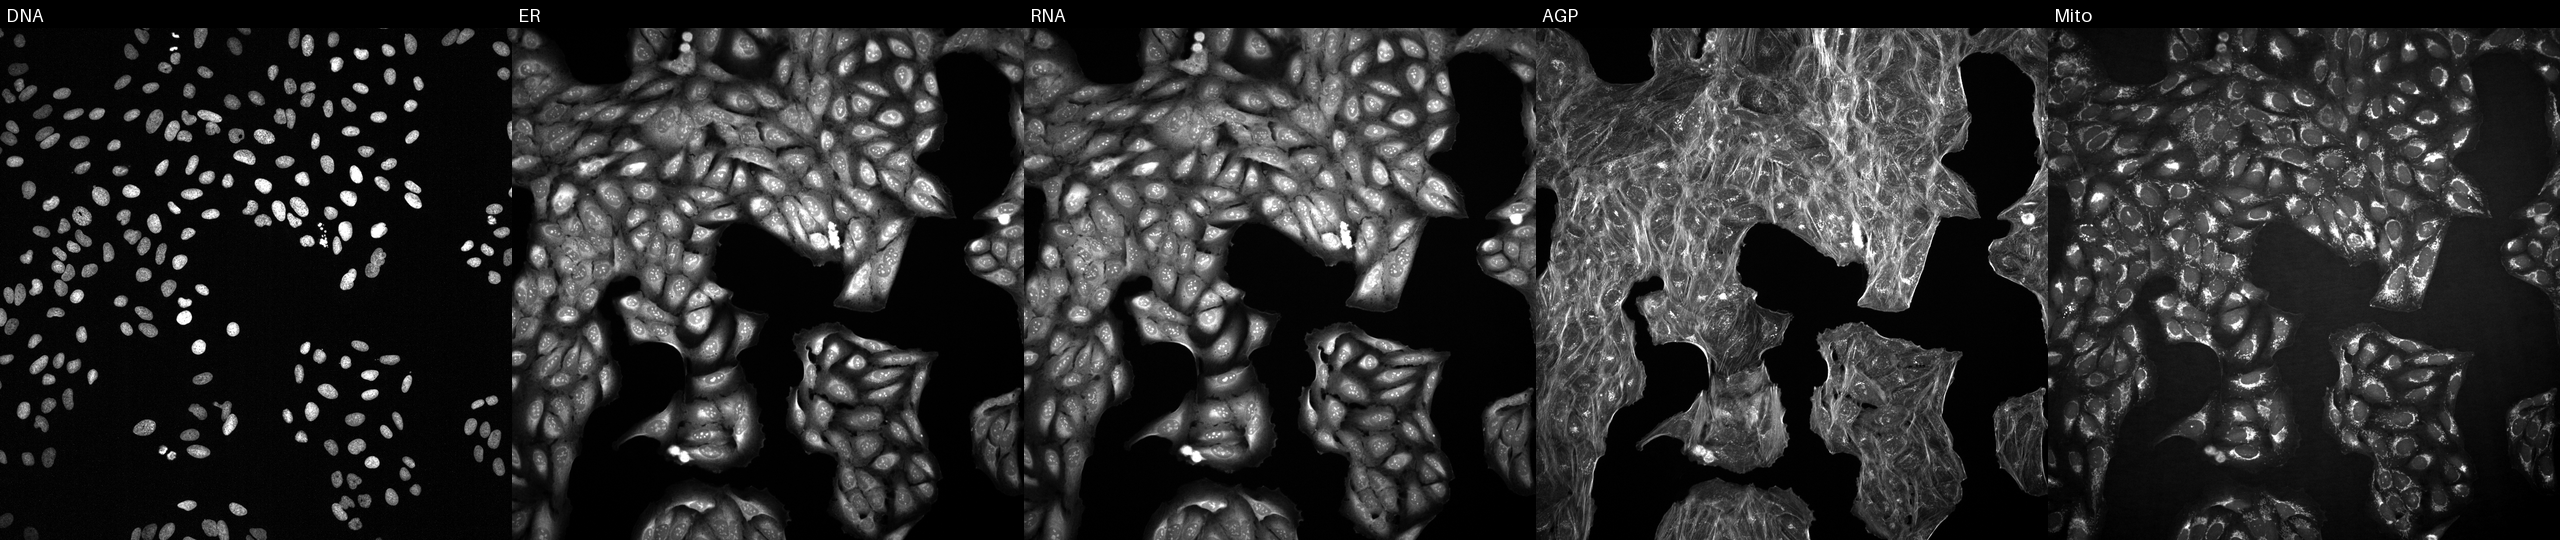
JUMP Cell Painting — COMPOUND plate. U2OS cells exposed to a small-molecule compound (InChIKey XKSKLPKUIWAXQV-UHFFFAOYSA-N). Panels show, left to right, DNA (nuclei); ER (endoplasmic reticulum); RNA (nucleoli and cytoplasmic RNA); AGP (actin cytoskeleton, Golgi, and plasma membrane); Mito (mitochondria). Source 2, plate 1053601756, well C17.